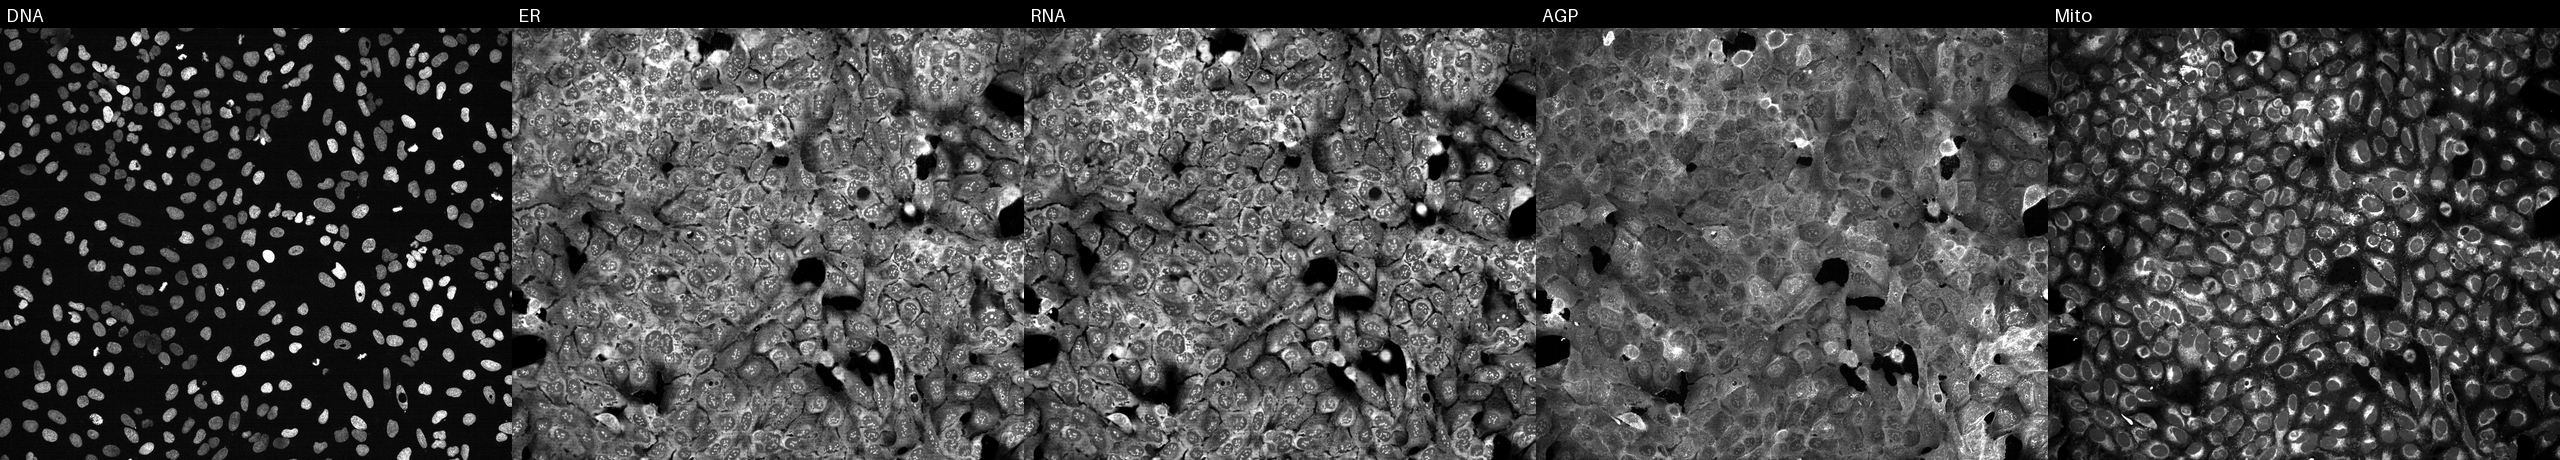
Five-channel Cell Painting image of U2OS cells with NOX3 knocked out by CRISPR (JUMP id JCP2022_804646). Panels show, left to right, DNA (nuclei); ER (endoplasmic reticulum); RNA (nucleoli and cytoplasmic RNA); AGP (actin cytoskeleton, Golgi, and plasma membrane); Mito (mitochondria).